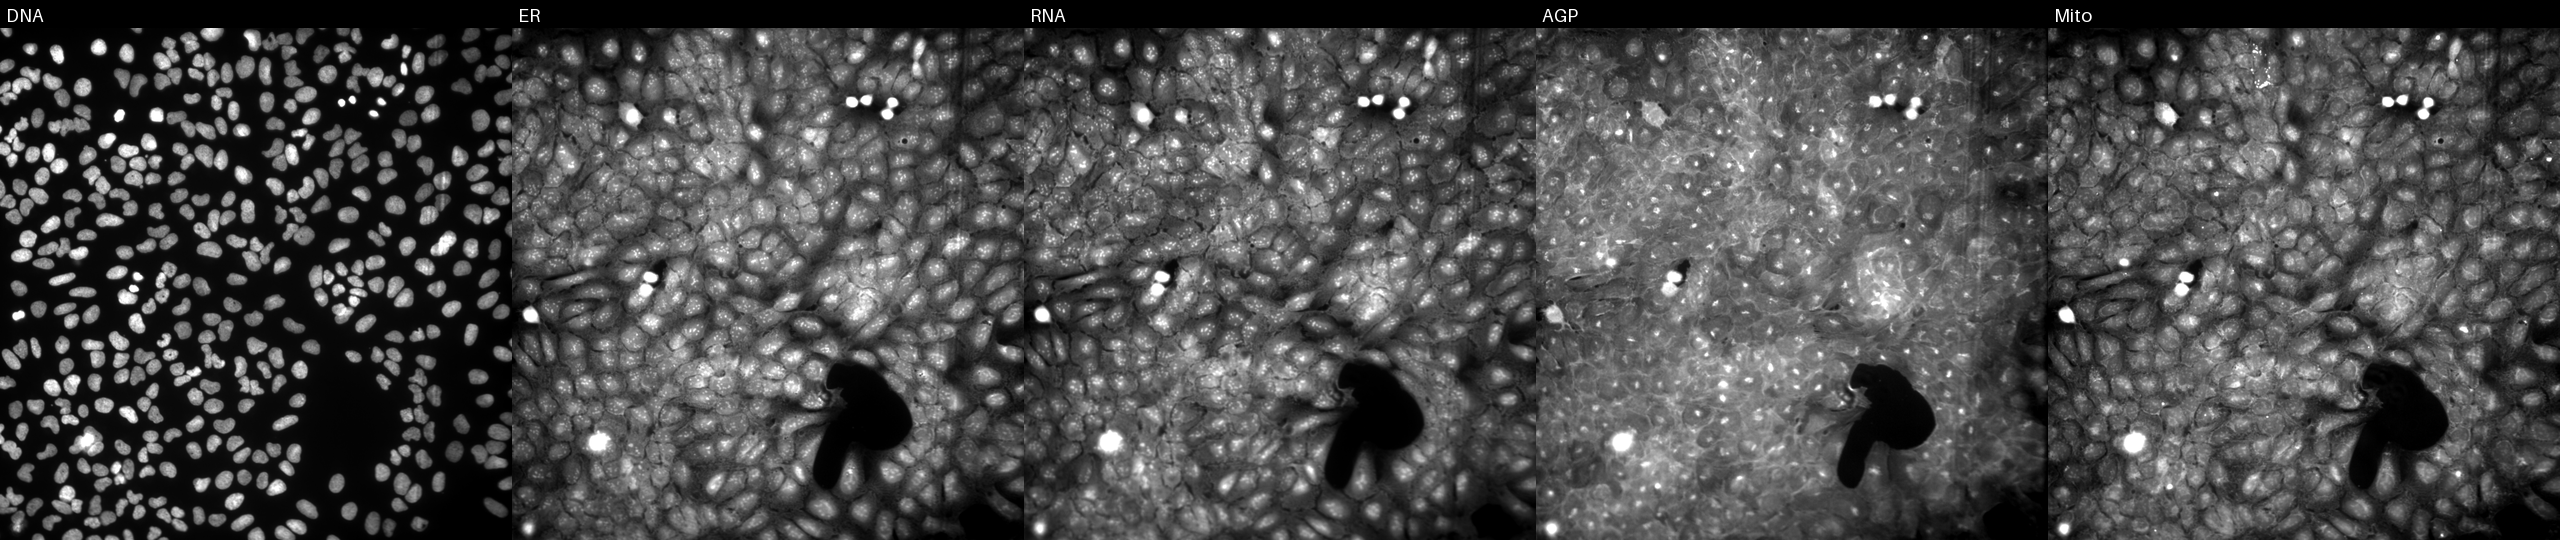
Five-channel Cell Painting image of U2OS cells treated with a small-molecule compound (InChIKey VECQKJYWXFSGIZ-UHFFFAOYSA-N) [SMILES: Cc1ccc(C(C)C)c(OCCN=c2[nH]c3c(c(=O)n(C)c(=O)n3C)n2C)c1]. Channels (left→right): DNA, ER, RNA, AGP, and Mito.